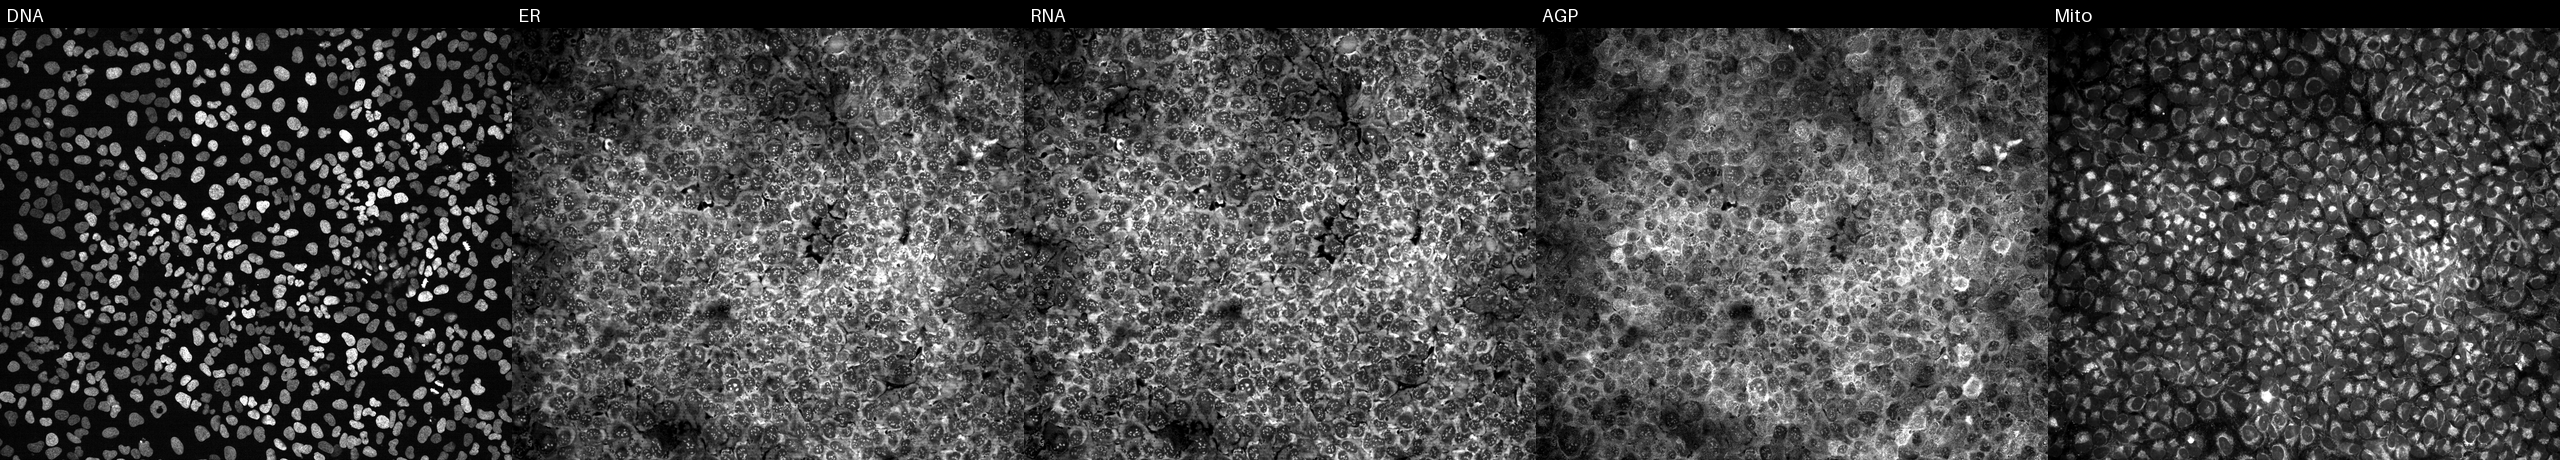
High-content fluorescence microscopy (Cell Painting). Cell line: U2OS. Perturbation: with no CRISPR guide (negative control) (JUMP id JCP2022_800001). From left to right: Hoechst 33342, concanavalin A, SYTO 14, phalloidin and WGA, MitoTracker. Source 13, plate CP-CC9-R4-03, well P23.